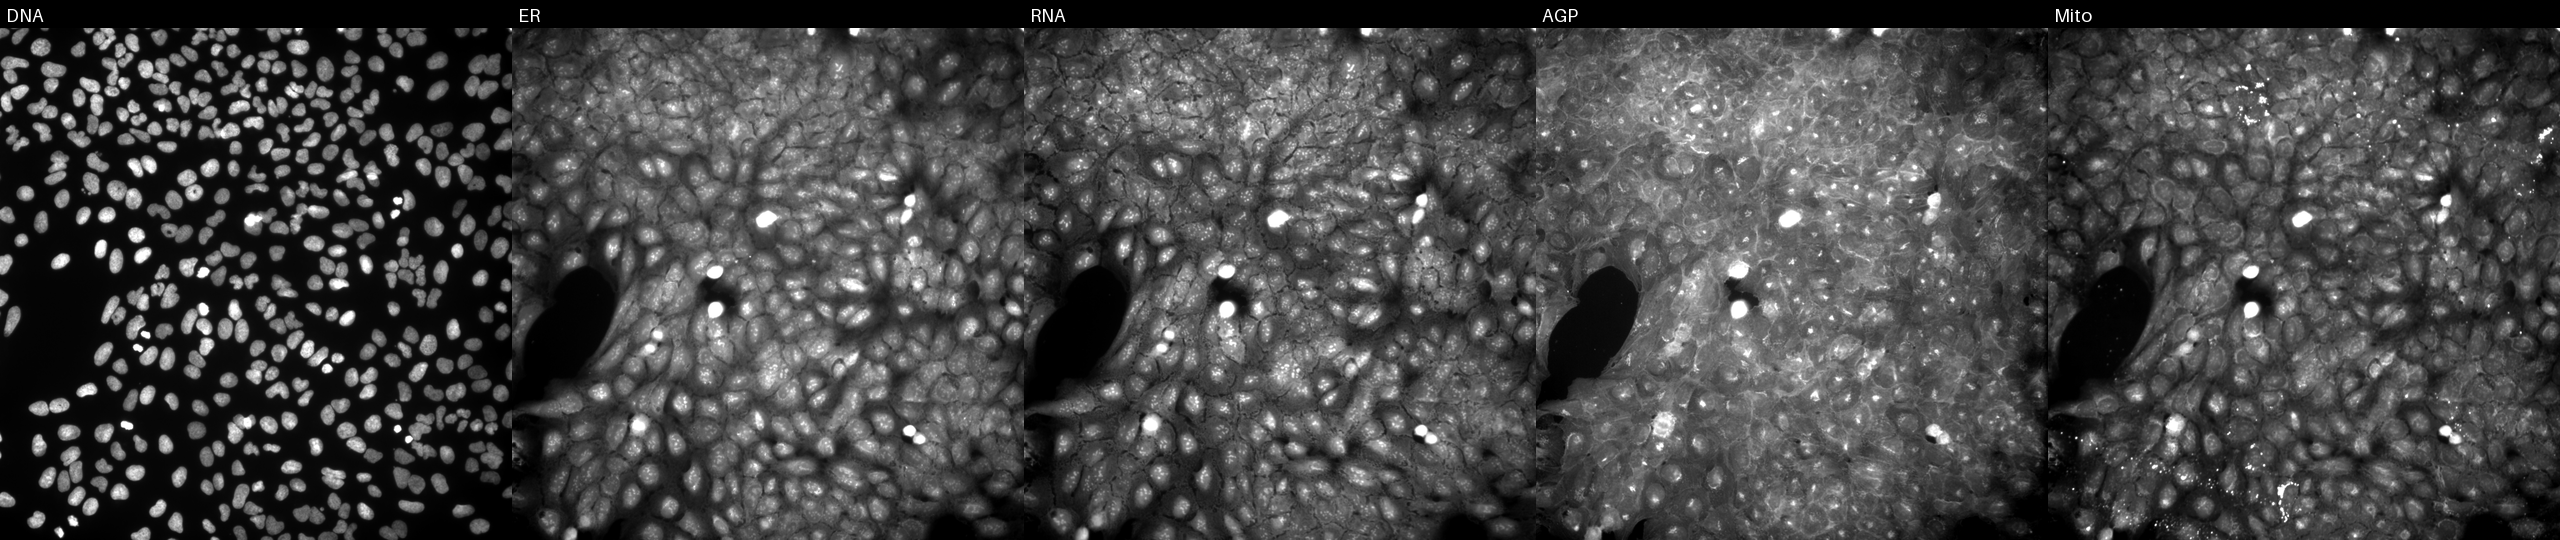
Five-channel Cell Painting image of U2OS cells exposed to a small-molecule compound [SMILES: Cc1cccc(C(=O)NNC(=O)c2ccccc2)c1] (JUMP id JCP2022_078555). Channels (left→right): DNA (nuclei); ER (endoplasmic reticulum); RNA (nucleoli and cytoplasmic RNA); AGP (actin cytoskeleton, Golgi, and plasma membrane); Mito (mitochondria). Source 9, plate GR00003382, well J27.